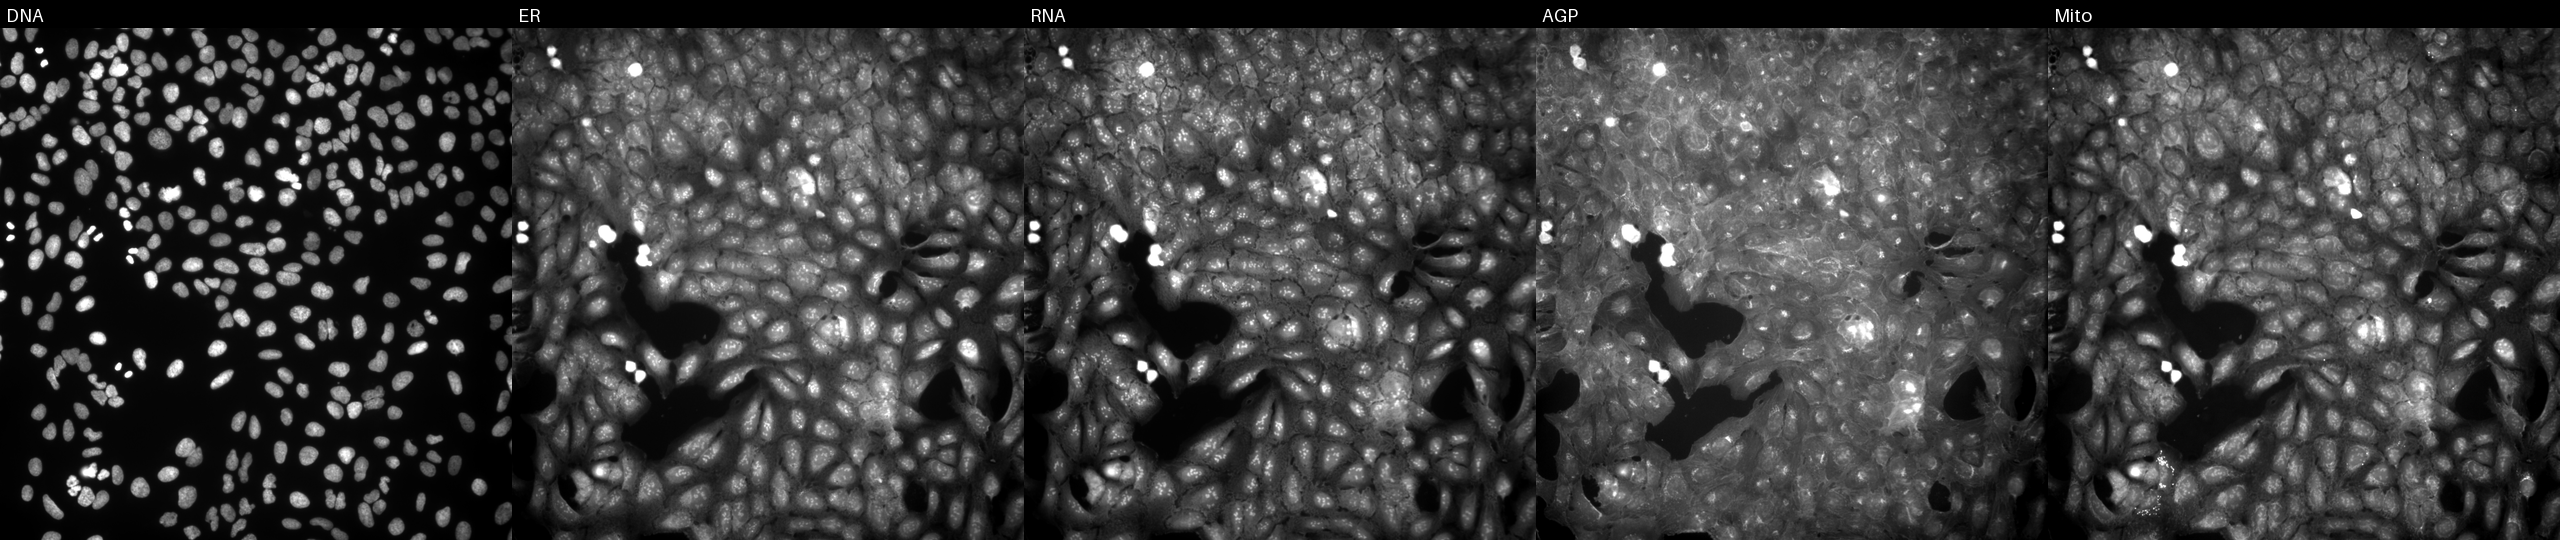
JUMP Cell Painting — COMPOUND plate. U2OS cells perturbed with a small-molecule compound (InChIKey PPIPIDNPOOSYDM-UHFFFAOYSA-N) (JUMP id JCP2022_070123). From left to right: DNA, ER, RNA, AGP, and Mito.